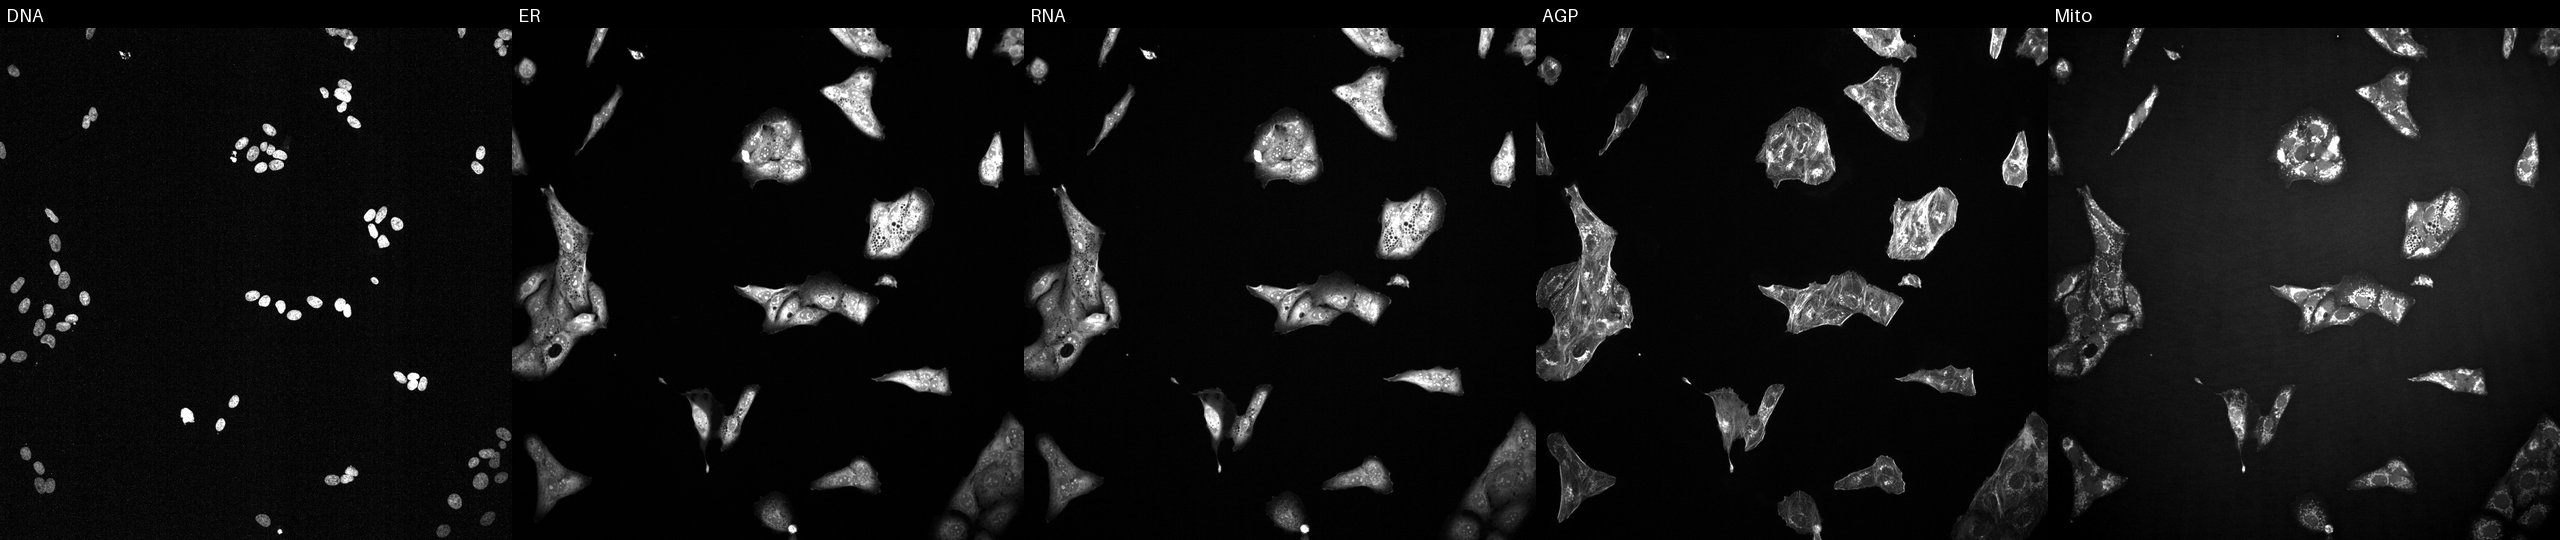
This image strip shows the five Cell Painting channels for a single field of U2OS cells exposed to a small-molecule compound [SMILES: CC1CN(CC(=O)Nc2ccc3c(c2)Cc2cccc(-c4cc(=O)cc(N5CCOCC5)o4)c2S3)CC(C)O1]. Panels show, left to right, DNA (nuclei); ER (endoplasmic reticulum); RNA (nucleoli and cytoplasmic RNA); AGP (actin cytoskeleton, Golgi, and plasma membrane); Mito (mitochondria). Source 2, plate 1053599503, well J17.